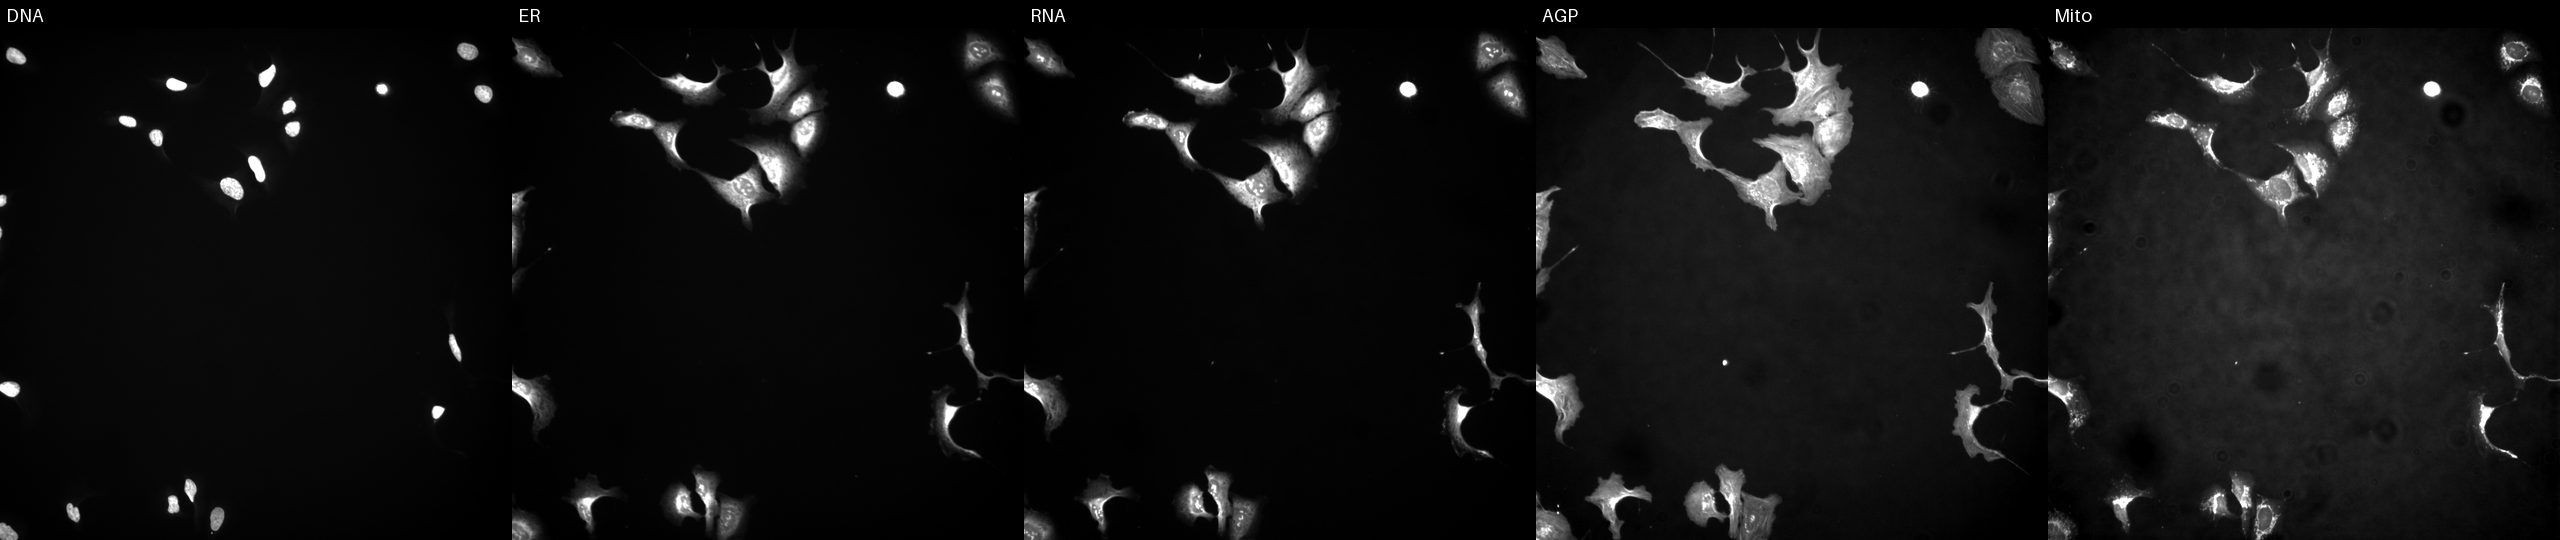
This image strip shows the five Cell Painting channels for a single field of U2OS cells overexpressing DIP2A via ORF transduction. Channels (left→right): DNA (nuclei); ER (endoplasmic reticulum); RNA (nucleoli and cytoplasmic RNA); AGP (actin cytoskeleton, Golgi, and plasma membrane); Mito (mitochondria).